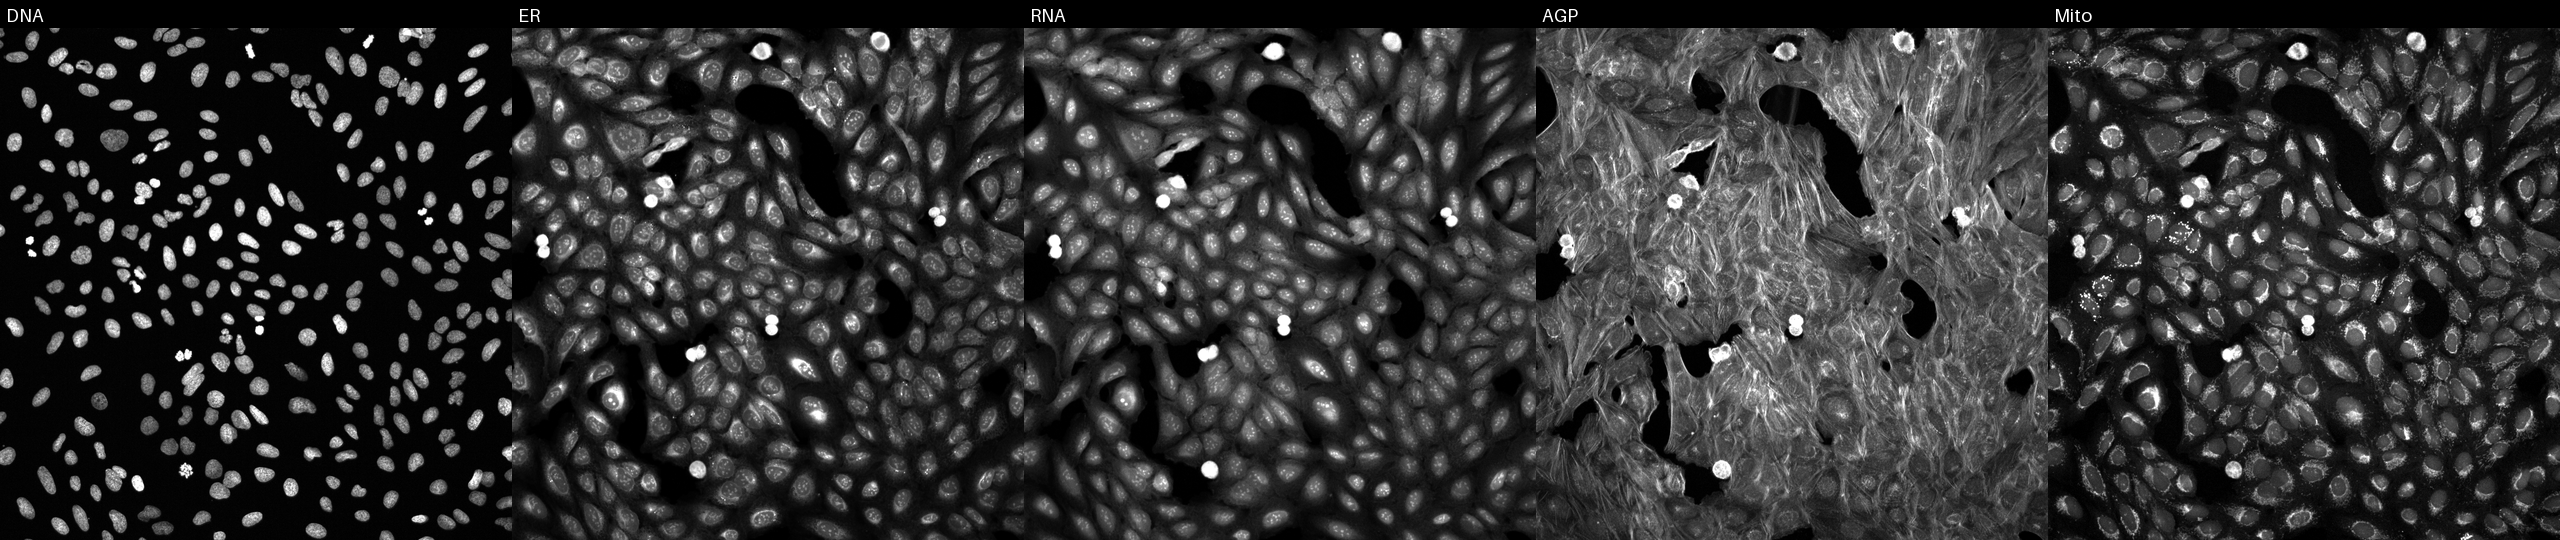
From left to right: Hoechst 33342, concanavalin A, SYTO 14, phalloidin and WGA, MitoTracker. U2OS osteosarcoma cells exposed to a small-molecule compound (InChIKey RIKMMFOAQPJVMX-UHFFFAOYSA-N) [SMILES: Cc1cn[nH]c1] (JUMP id JCP2022_078588). Cell Painting assay, JUMP-CP dataset. Source 6, plate 110000293093, well O06.